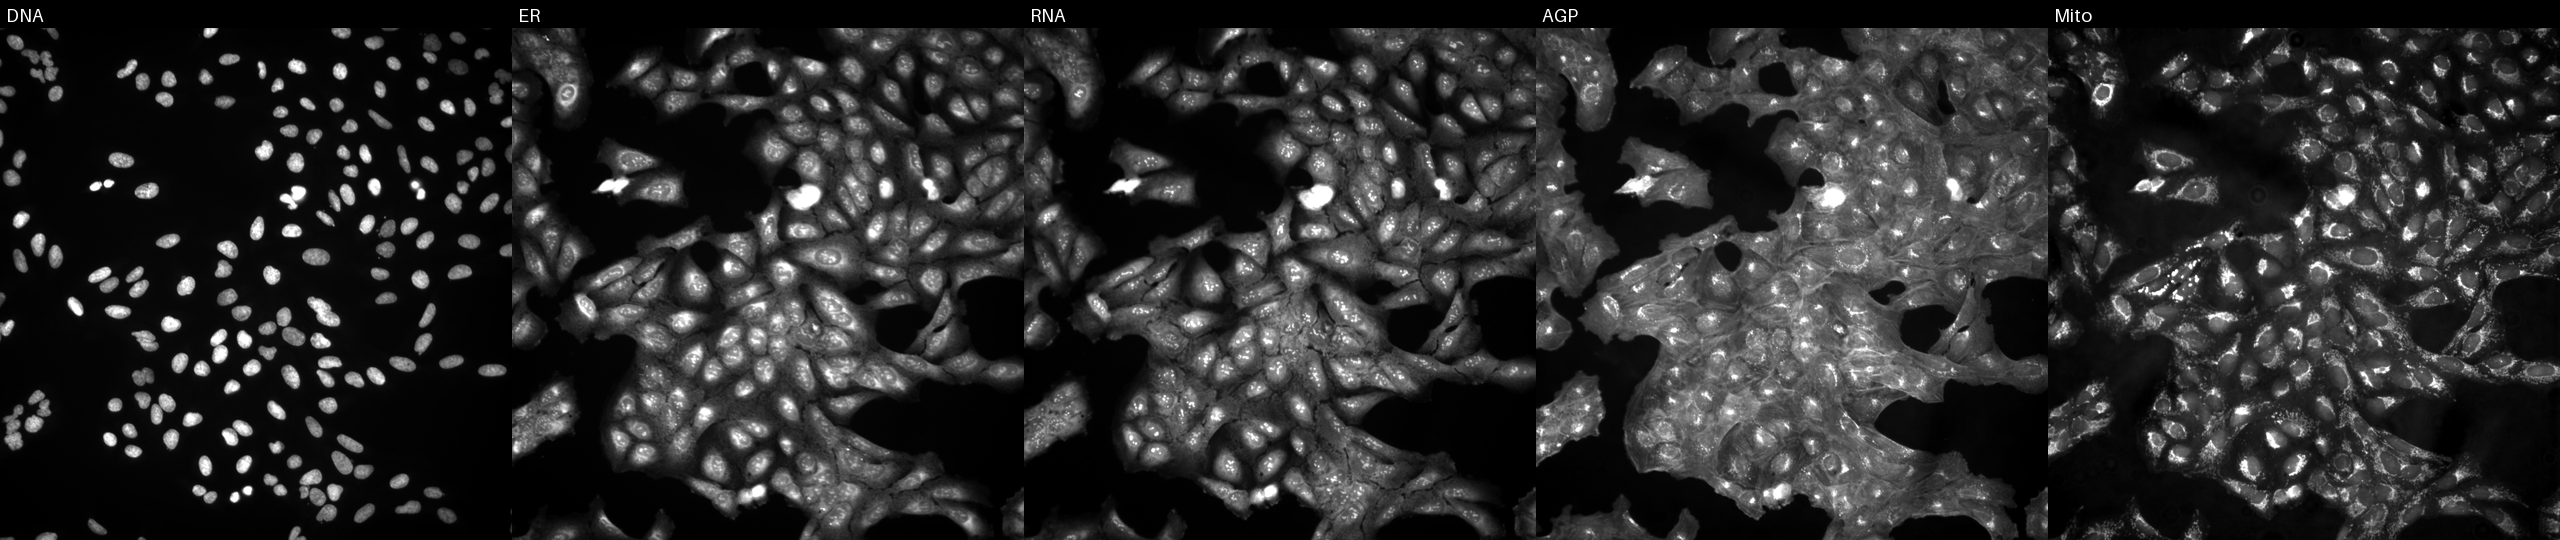
This image strip shows the five Cell Painting channels for a single field of U2OS cells in an empty control well (no perturbation). From left to right: DNA (nuclei); ER (endoplasmic reticulum); RNA (nucleoli and cytoplasmic RNA); AGP (actin cytoskeleton, Golgi, and plasma membrane); Mito (mitochondria).